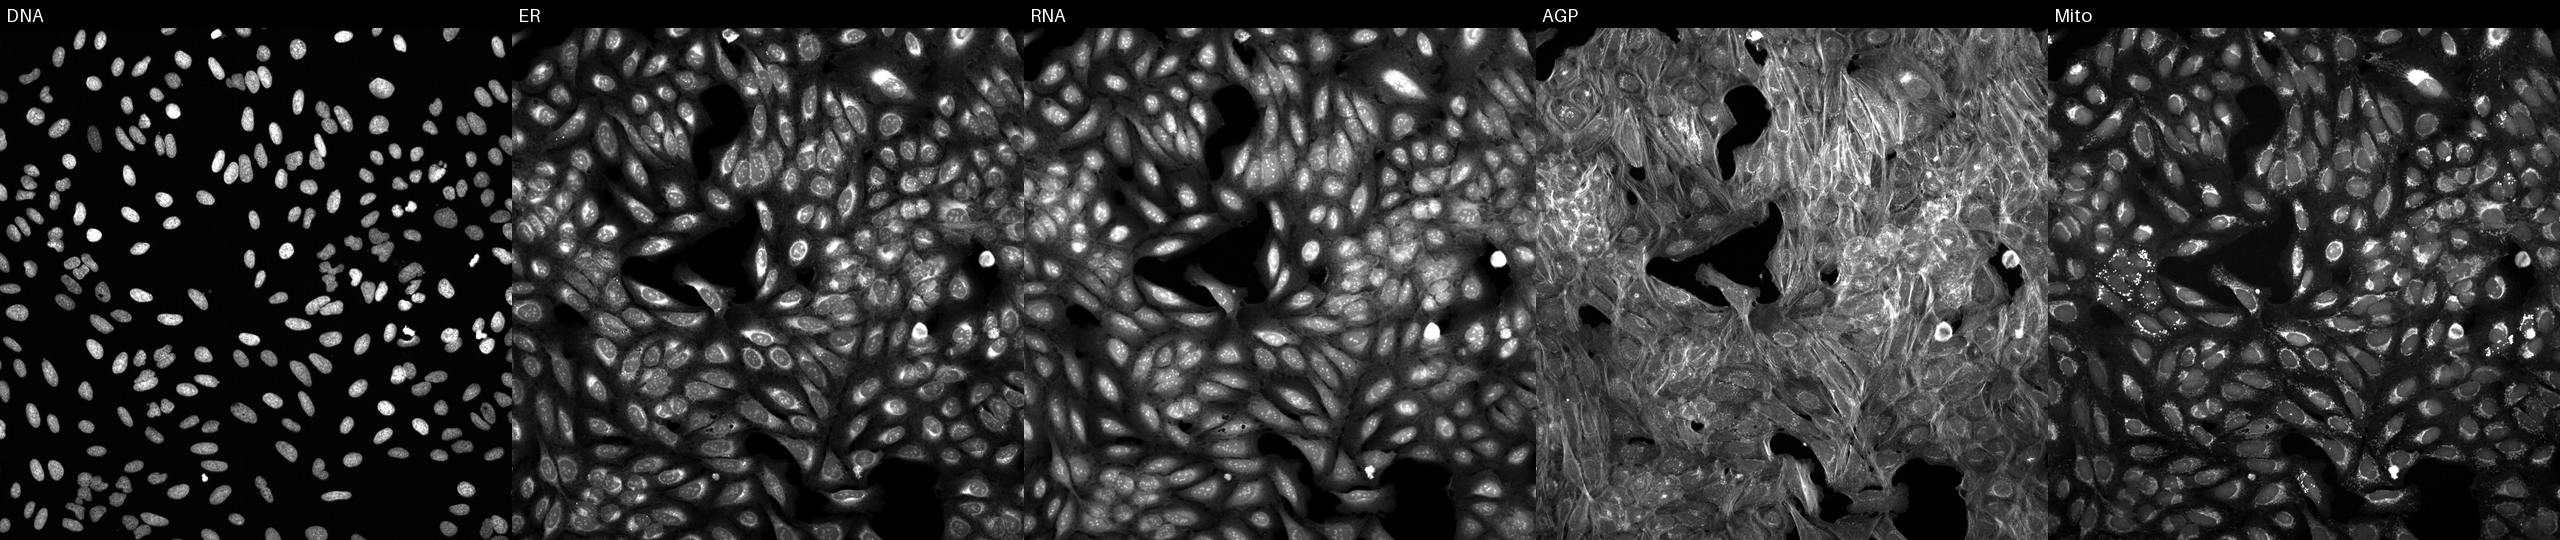
Five-channel Cell Painting image of U2OS cells exposed to DMSO alone as a negative control (JUMP id JCP2022_033924). From left to right: DNA (nuclei); ER (endoplasmic reticulum); RNA (nucleoli and cytoplasmic RNA); AGP (actin cytoskeleton, Golgi, and plasma membrane); Mito (mitochondria).